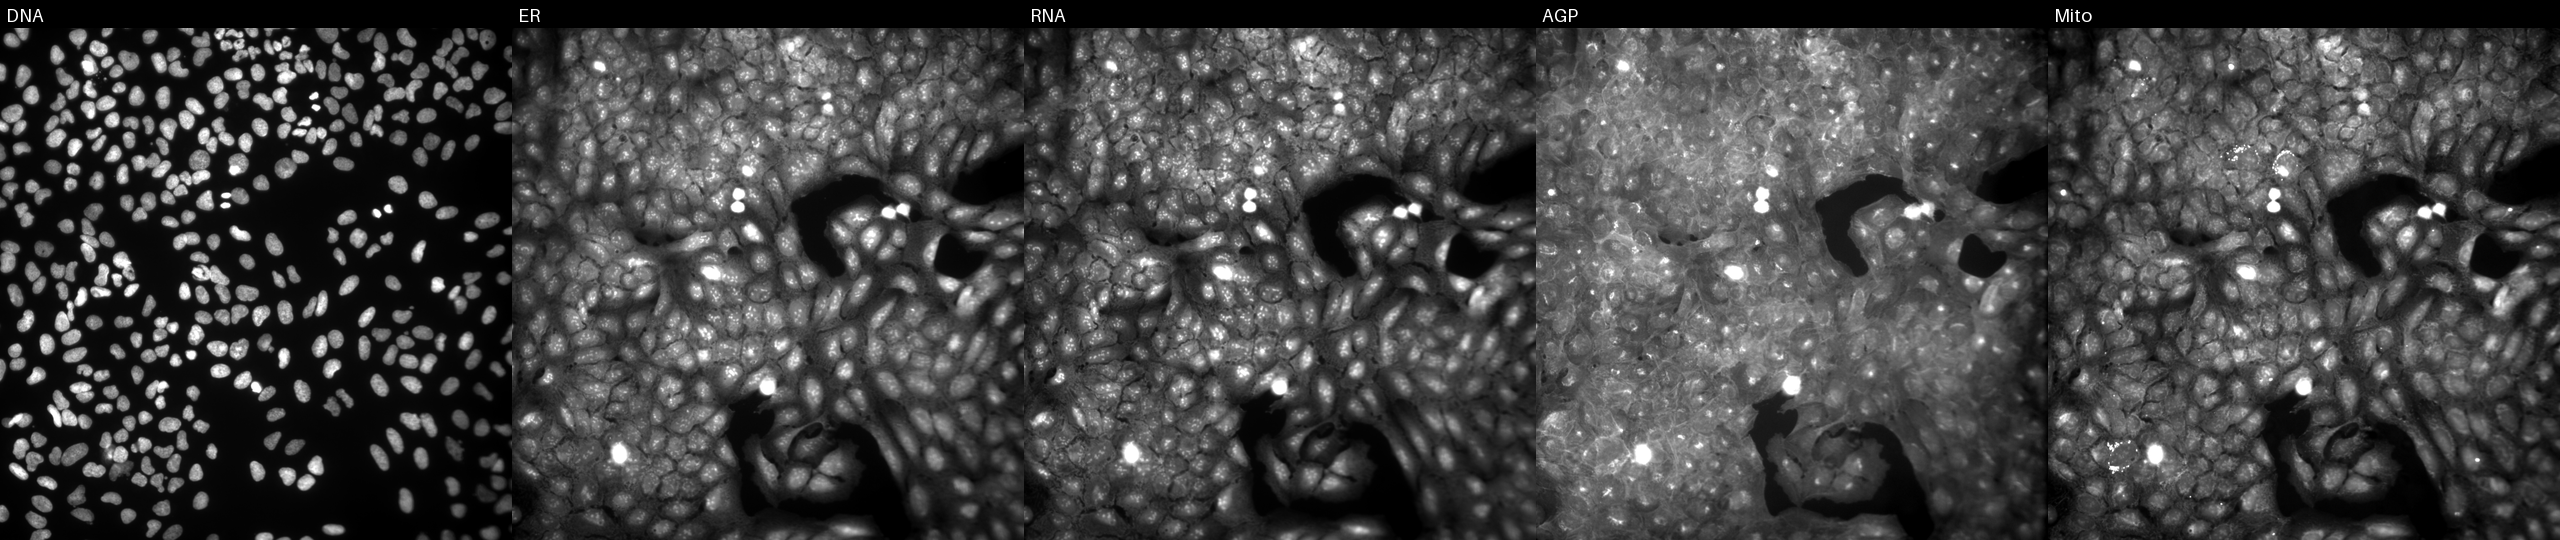
JUMP Cell Painting — COMPOUND plate. U2OS cells exposed to a small-molecule compound (JUMP id JCP2022_047404). From left to right: DNA, ER, RNA, AGP, and Mito. Source 9, plate GR00003382, well T43.